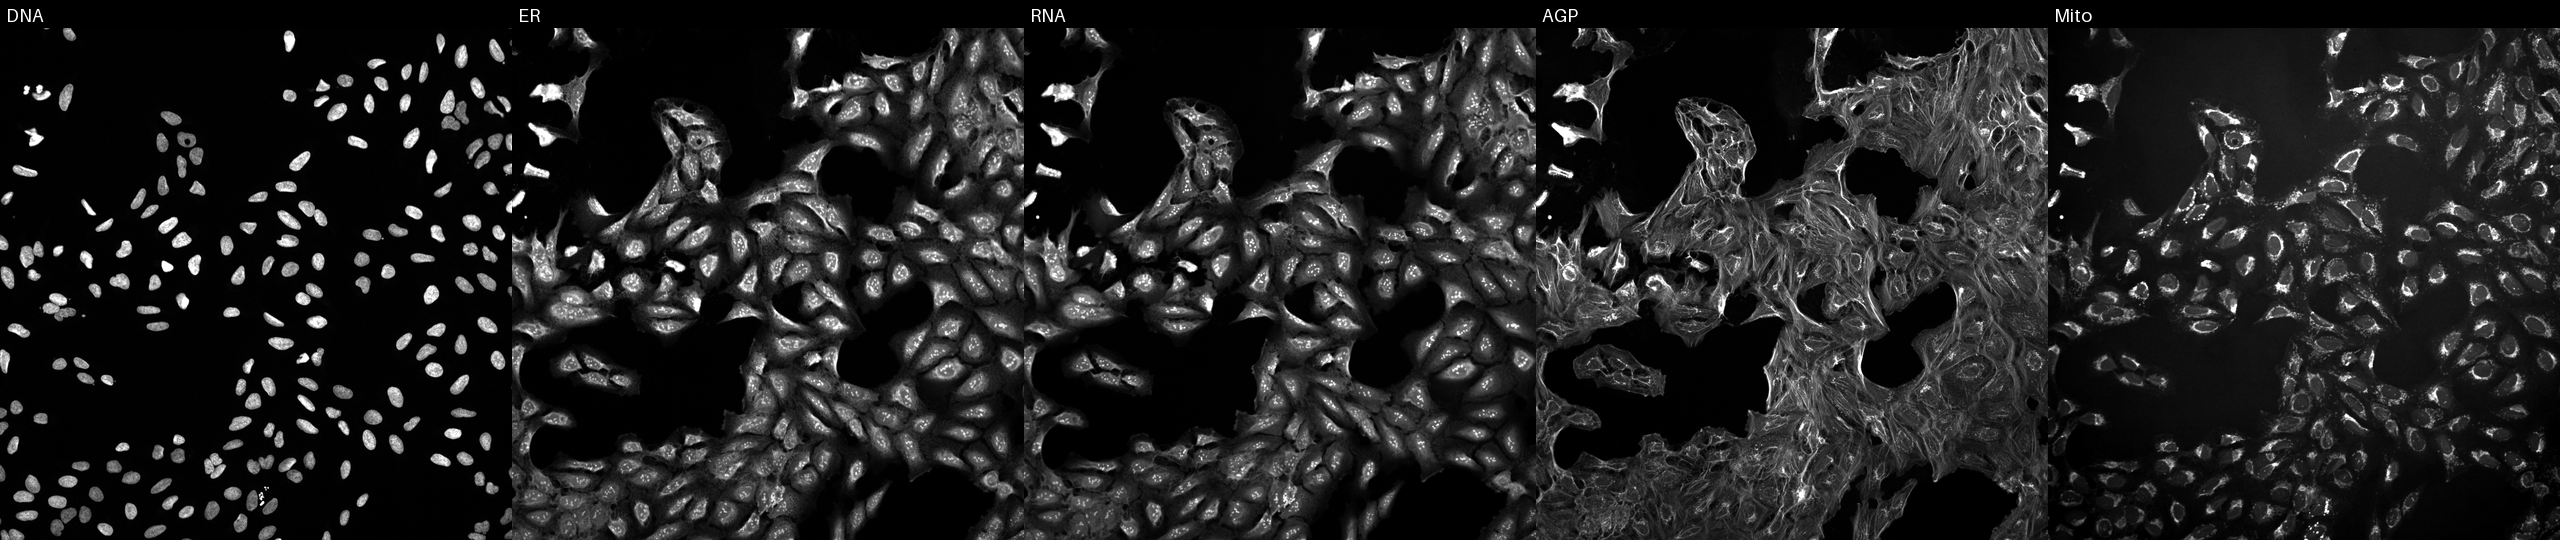
This image strip shows the five Cell Painting channels for a single field of U2OS cells perturbed with a small-molecule compound (InChIKey LQERMDXPGNOJCT-UHFFFAOYSA-N) [SMILES: CNC1C(=O)NC2Cc3ccc(cc3)Oc3cc4cc(c3OC3OC(C(=O)O)C(O)C(O)C3NC(=O)CCCCCCCCC(C)C)Oc3ccc(cc3Cl)C(O)c3[nH]c(O)c(c5ccc(O)c(c5)c5c(OC6OC(CO)C(O)C(O)C6O)cc(O)cc5c(=C(O)NCCCN(C)C)[nH]c3O)NC(=O)C4NC(=O)C(NC2=O)c2cc(cc(O)c2Cl)Oc2cc1ccc2O] (JUMP id JCP2022_051043). From left to right: DNA (nuclei); ER (endoplasmic reticulum); RNA (nucleoli and cytoplasmic RNA); AGP (actin cytoskeleton, Golgi, and plasma membrane); Mito (mitochondria).